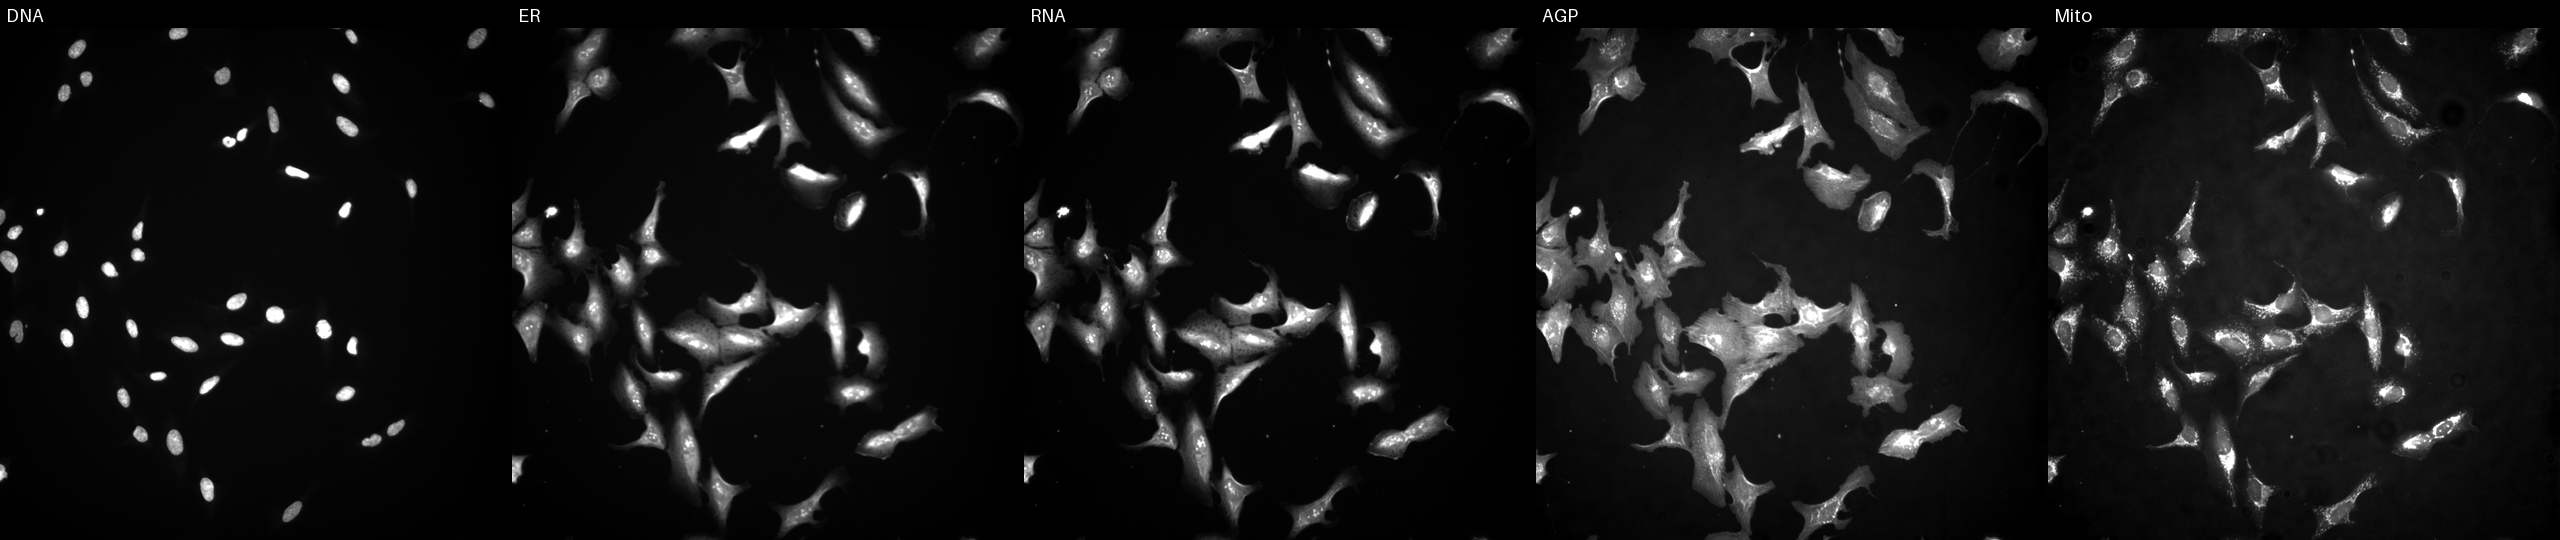
From left to right: Hoechst 33342, concanavalin A, SYTO 14, phalloidin and WGA, MitoTracker. U2OS osteosarcoma cells transduced with an ORF construct for CDK7. Cell Painting assay, JUMP-CP dataset.